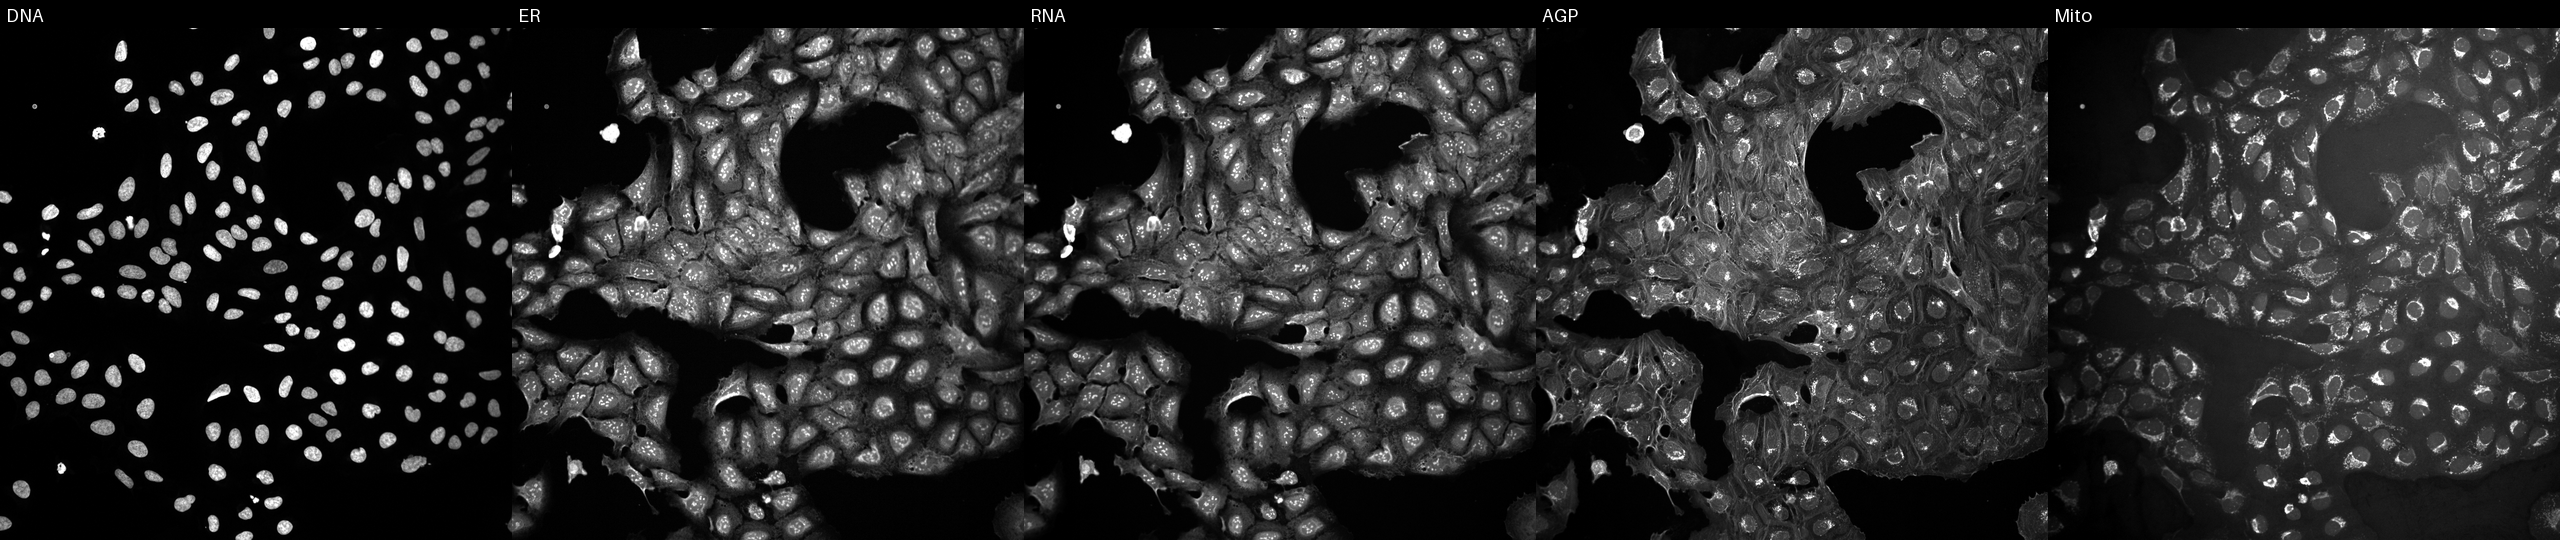
Five-channel Cell Painting image of U2OS cells in an empty control well (no perturbation). Panels show, left to right, DNA, ER, RNA, AGP, and Mito. Source 10, plate Dest210531-152149, well M21.